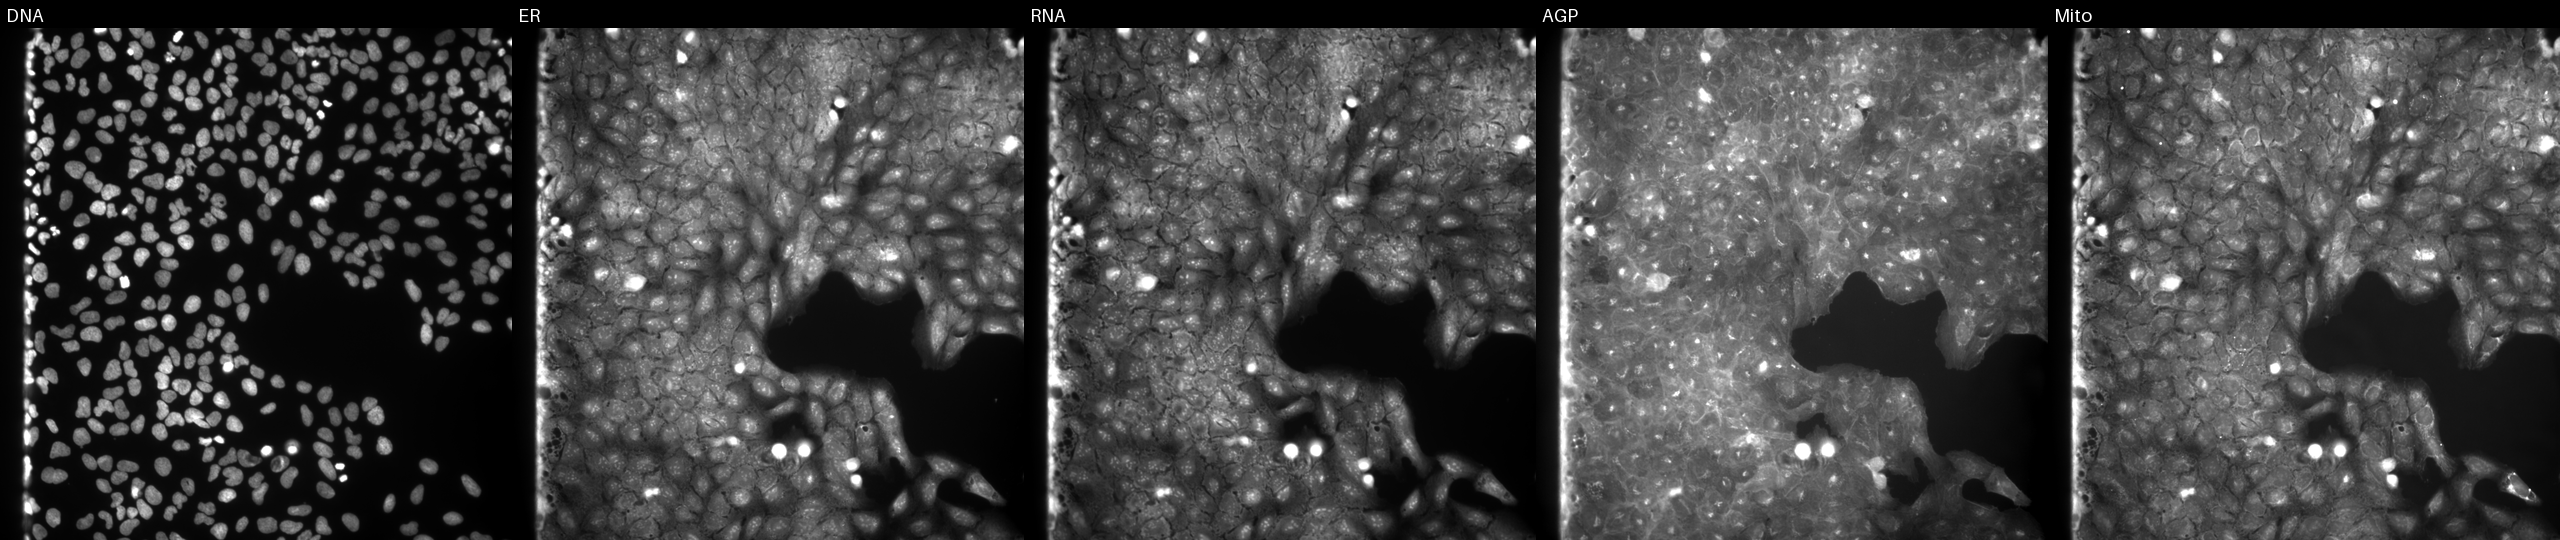
High-content fluorescence microscopy (Cell Painting). Cell line: U2OS. Perturbation: perturbed with a small-molecule compound (InChIKey NWNOMURKMSRBJA-UHFFFAOYSA-N). The five panels, left to right, show DNA (nuclei); ER (endoplasmic reticulum); RNA (nucleoli and cytoplasmic RNA); AGP (actin cytoskeleton, Golgi, and plasma membrane); Mito (mitochondria). Source 9, plate GR00003382, well J09.